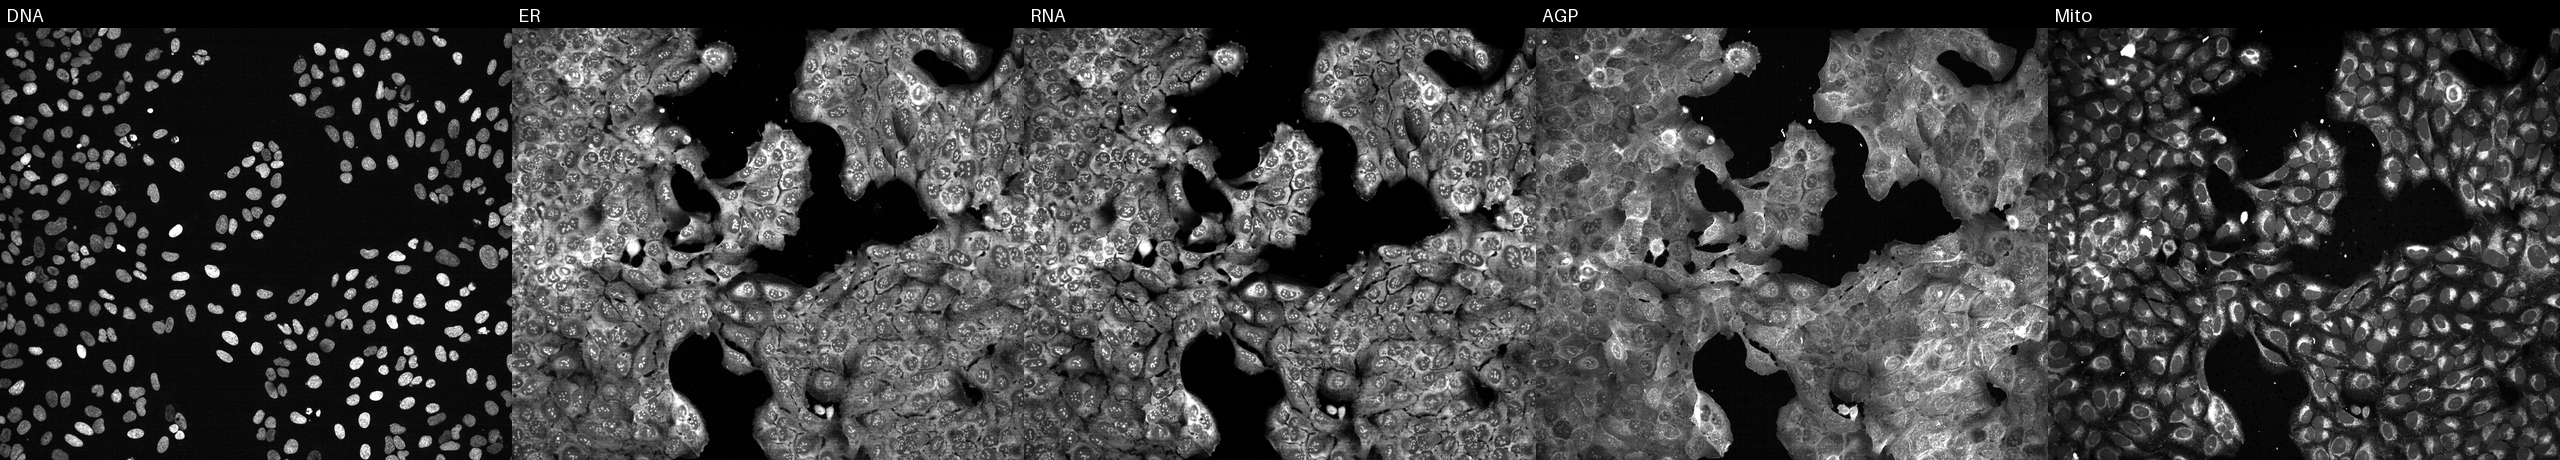
JUMP Cell Painting — CRISPR plate. U2OS cells CRISPR-edited to disrupt LALBA. The five panels, left to right, show DNA, ER, RNA, AGP, and Mito.